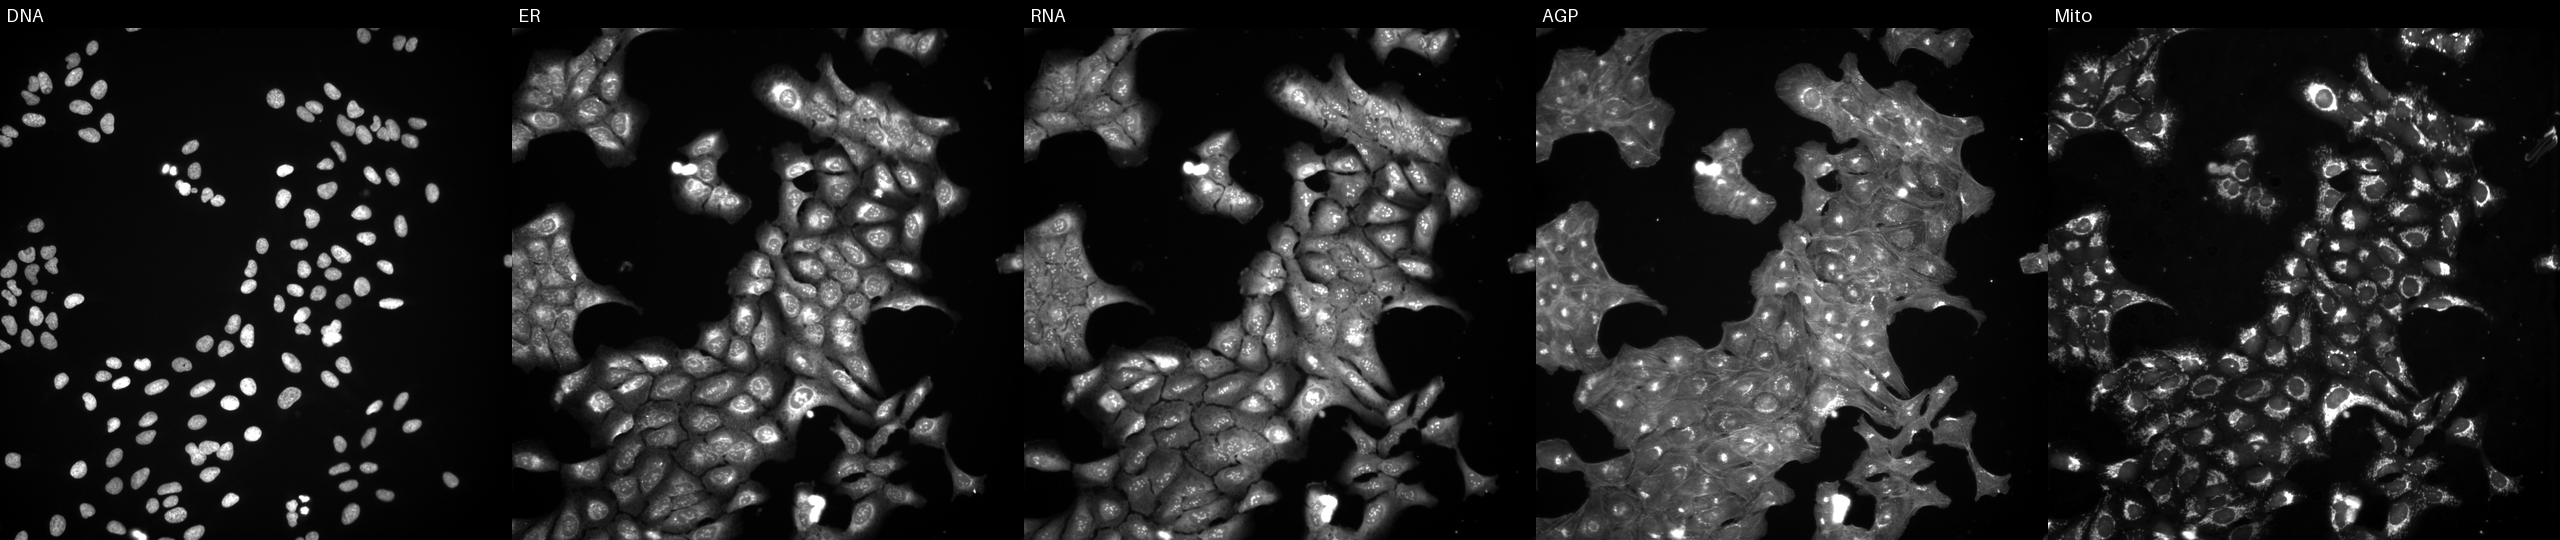
U2OS cells, Cell Painting assay, perturbed with a small-molecule compound. The five panels, left to right, show DNA, ER, RNA, AGP, and Mito. Each panel is percentile-stretched 16-bit fluorescence. Source 3, plate BR5867b3, well L04.